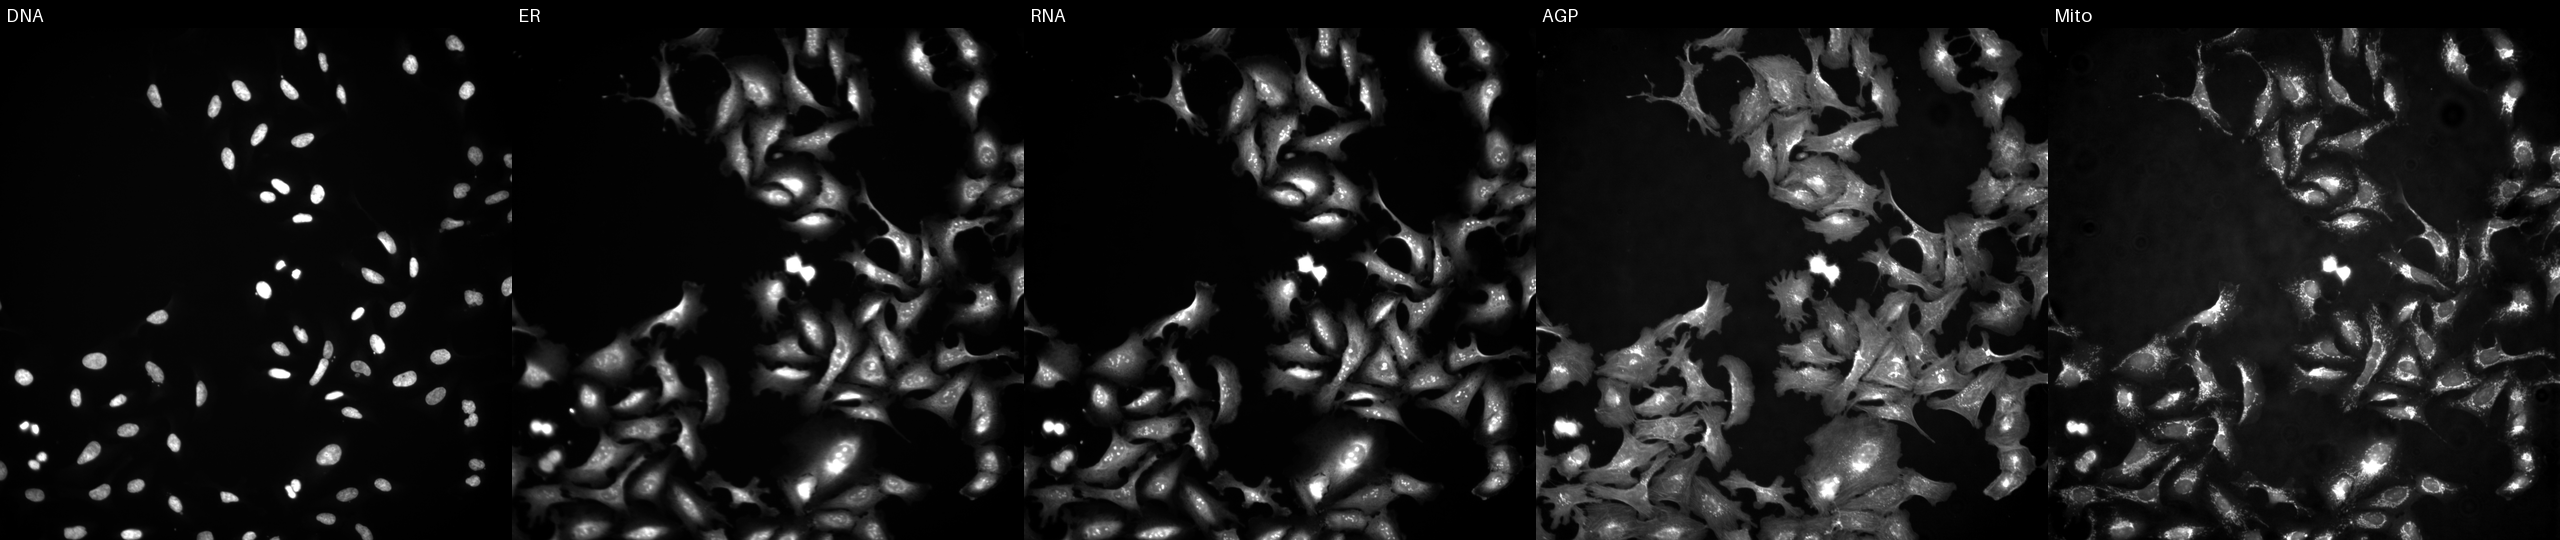
JUMP Cell Painting — ORF plate. U2OS cells transduced with an ORF construct for HKDC1 (JUMP id JCP2022_914174). From left to right: Hoechst 33342, concanavalin A, SYTO 14, phalloidin and WGA, MitoTracker. Source 4, plate BR00123945, well M03.